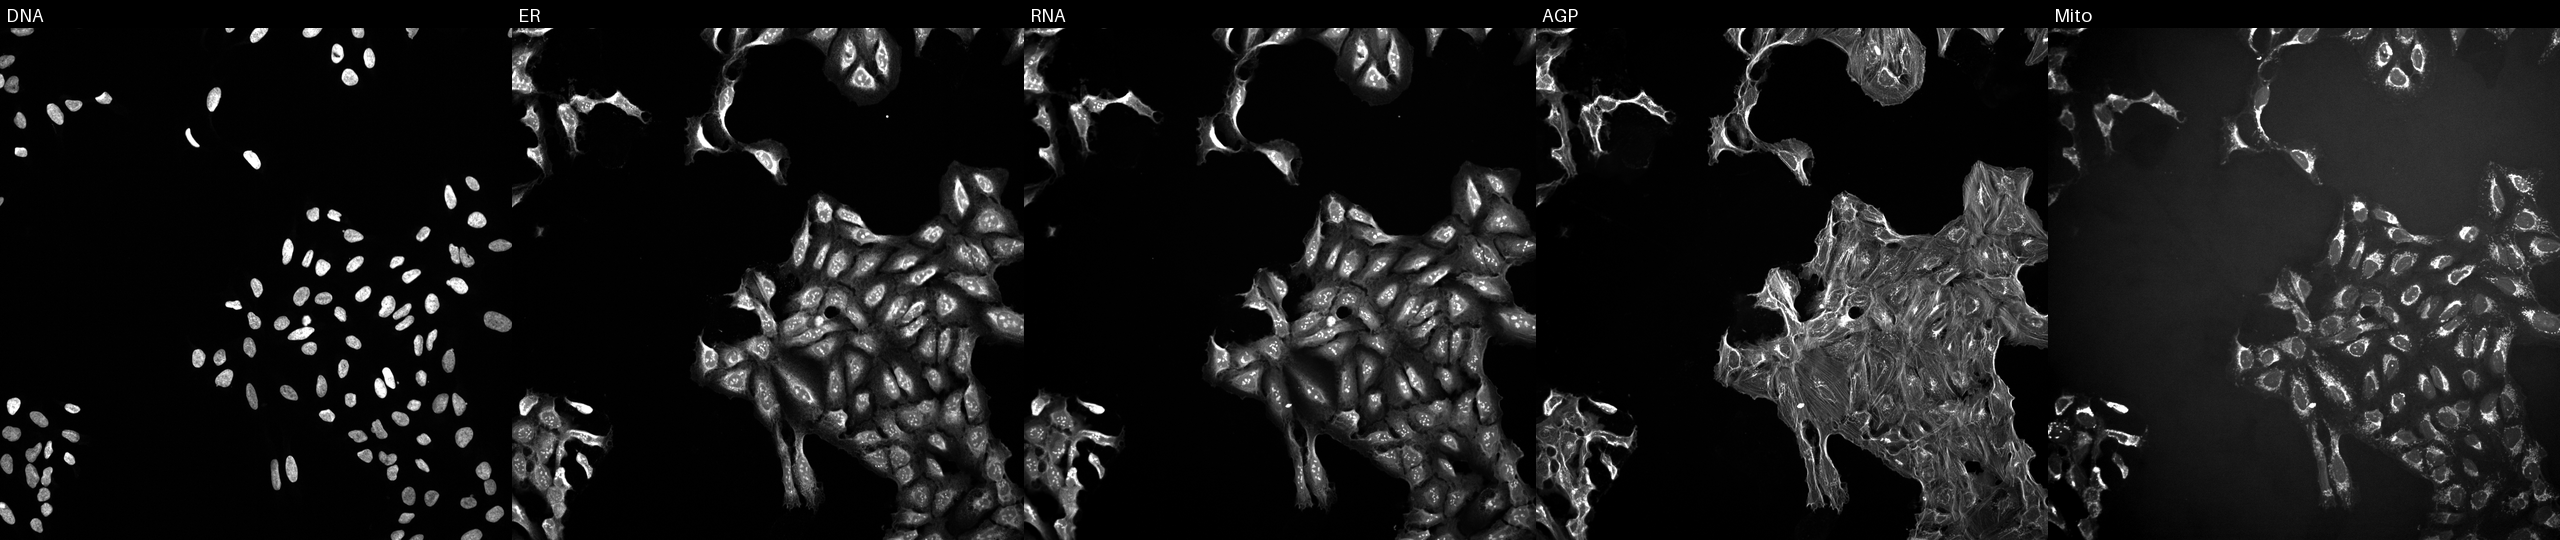
This image strip shows the five Cell Painting channels for a single field of U2OS cells treated with a small-molecule compound (InChIKey KBPLFHHGFOOTCA-UHFFFAOYSA-N). From left to right: DNA (nuclei); ER (endoplasmic reticulum); RNA (nucleoli and cytoplasmic RNA); AGP (actin cytoskeleton, Golgi, and plasma membrane); Mito (mitochondria).